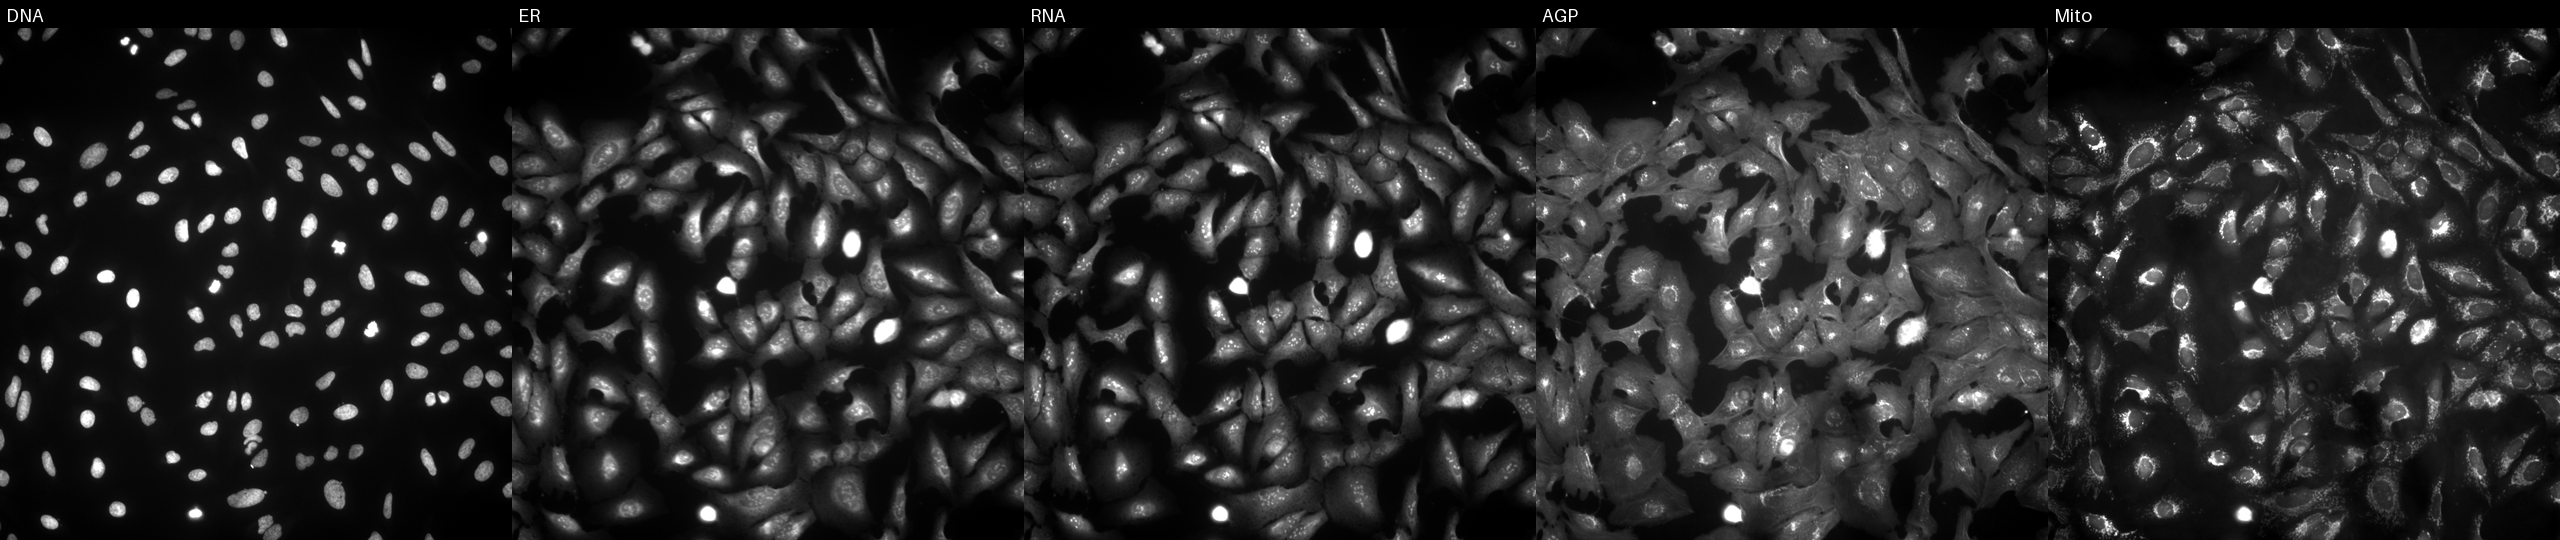
Five-channel Cell Painting image of U2OS cells overexpressing IVD via ORF transduction (JUMP id JCP2022_909727). From left to right: Hoechst 33342, concanavalin A, SYTO 14, phalloidin and WGA, MitoTracker. Source 4, plate BR00123506, well I05.